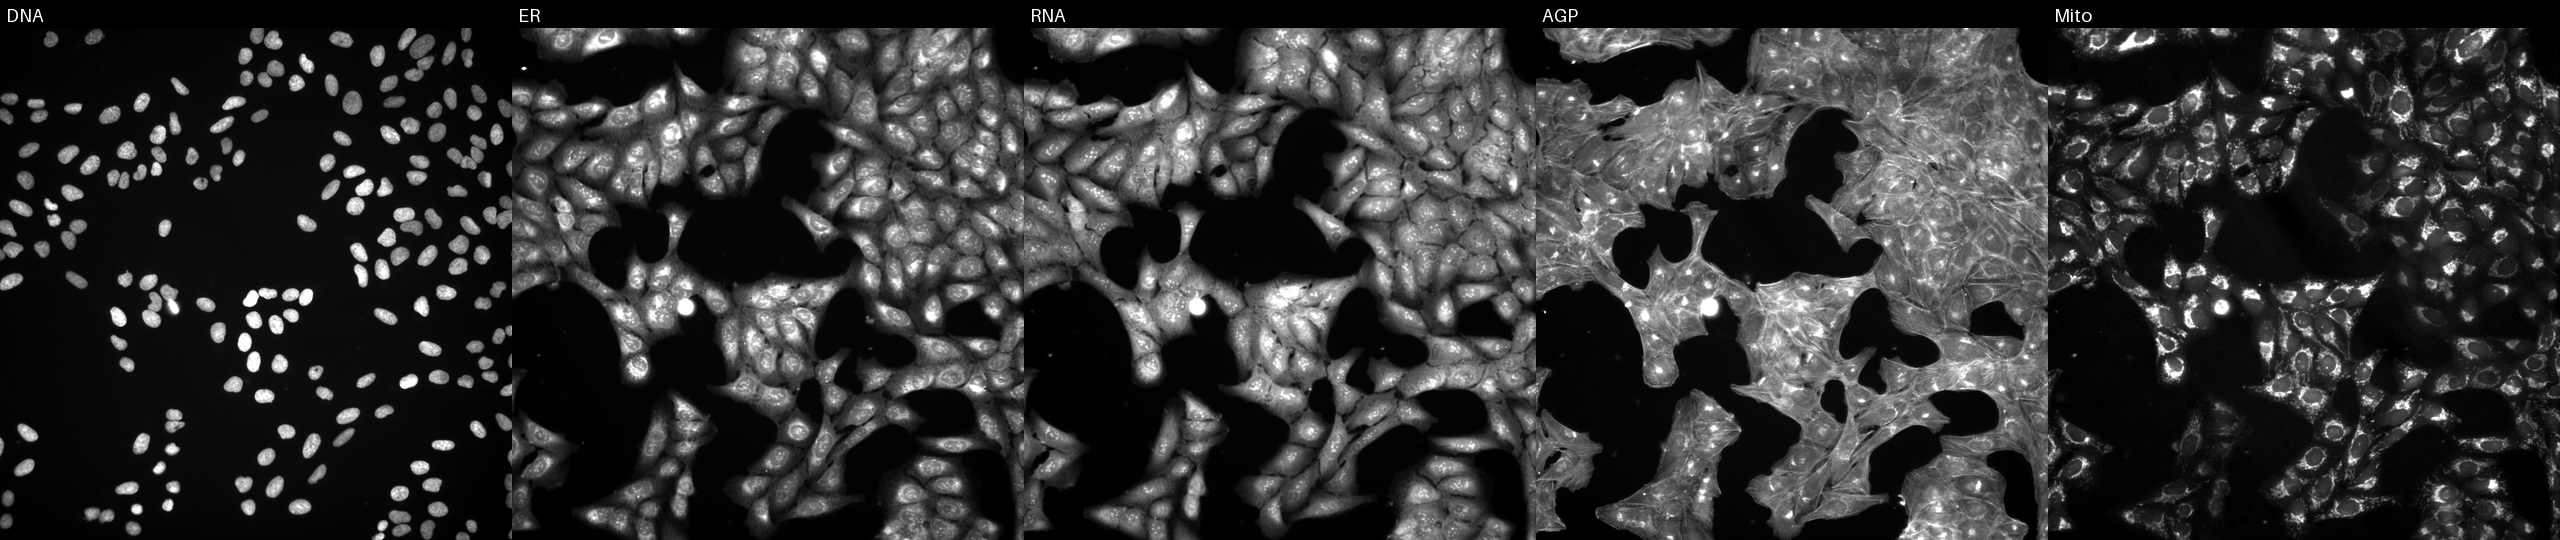
High-content fluorescence microscopy (Cell Painting). Cell line: U2OS. Perturbation: exposed to DMSO alone as a negative control. The five panels, left to right, show DNA, ER, RNA, AGP, and Mito.